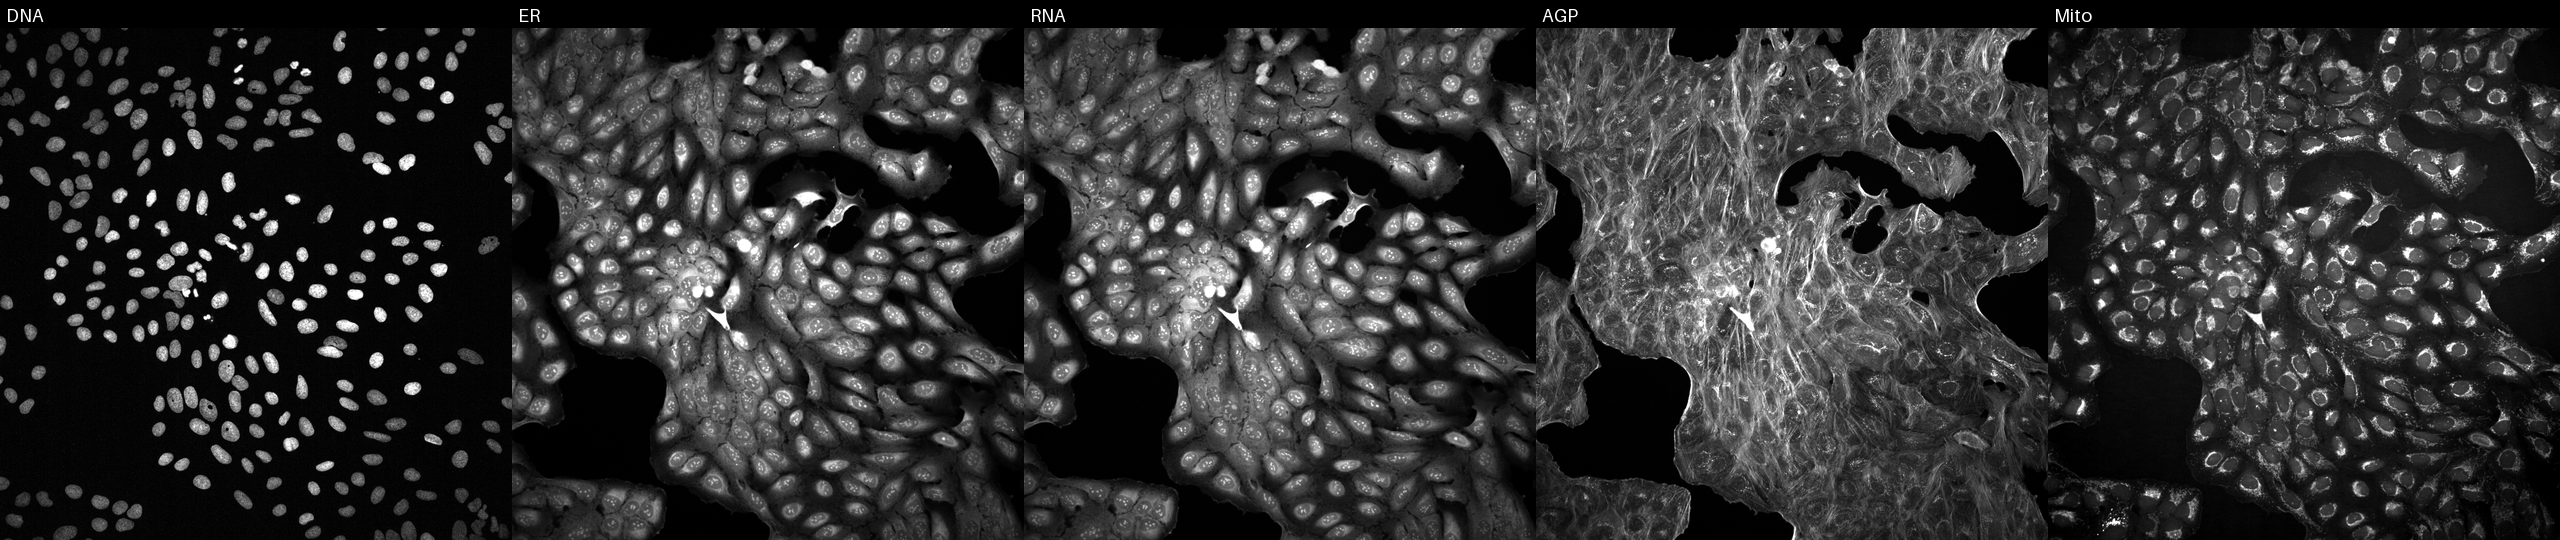
U2OS cells, Cell Painting assay, with an unidentified perturbation (not annotated in JUMP metadata). The five panels, left to right, show DNA, ER, RNA, AGP, and Mito. Each panel is percentile-stretched 16-bit fluorescence. Source 2, plate 1053601756, well B07.